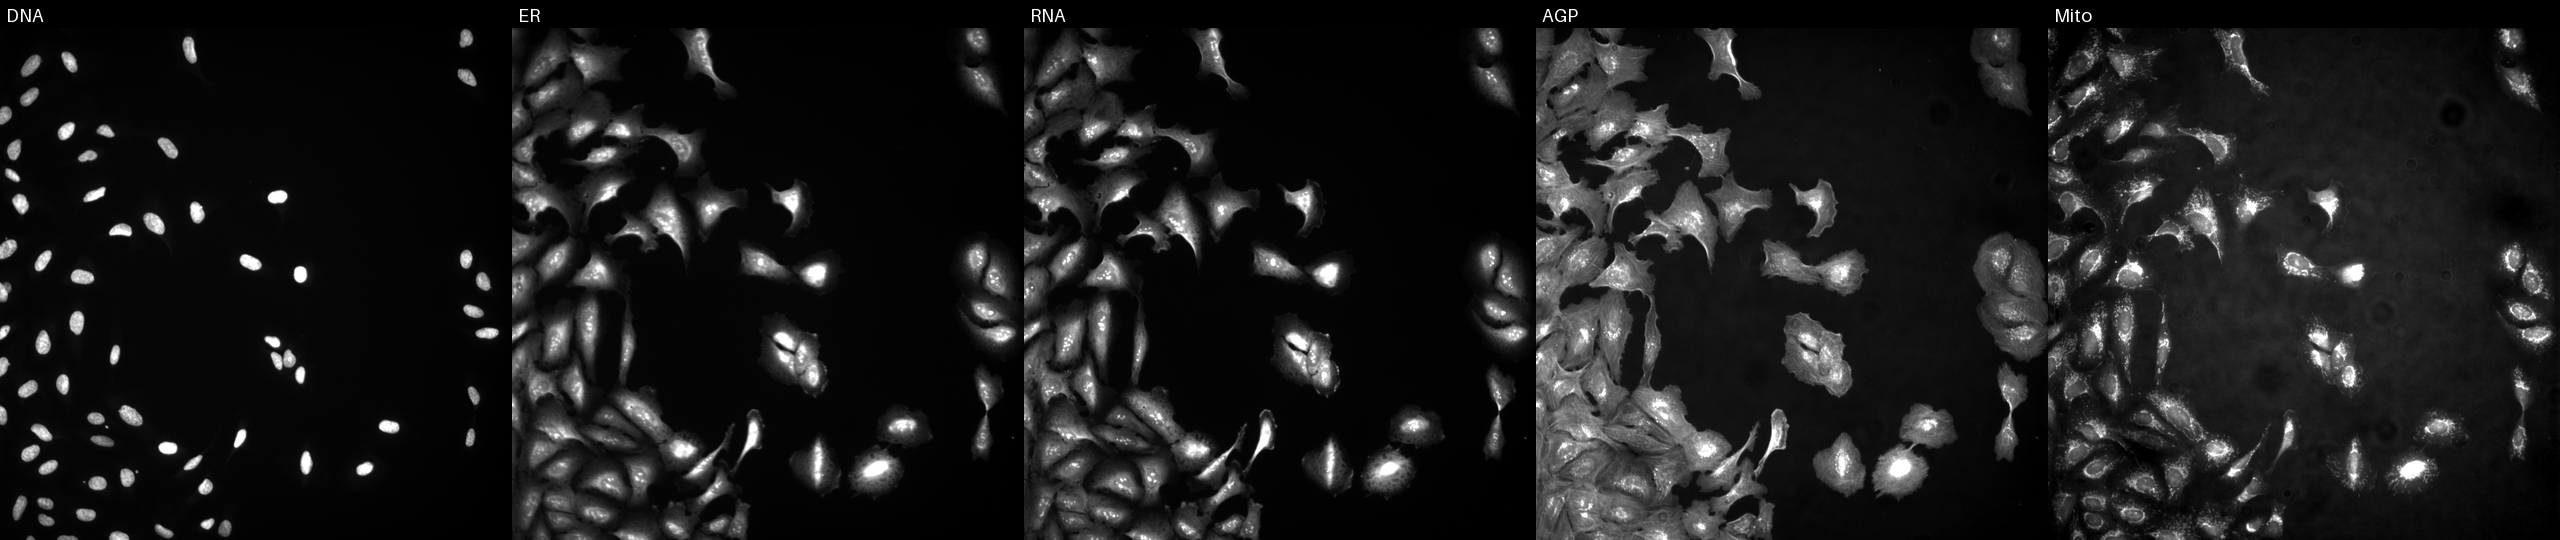
Five-channel Cell Painting image of U2OS cells transduced with an ORF construct for CGB8 (JUMP id JCP2022_905596). The five panels, left to right, show DNA (nuclei); ER (endoplasmic reticulum); RNA (nucleoli and cytoplasmic RNA); AGP (actin cytoskeleton, Golgi, and plasma membrane); Mito (mitochondria).